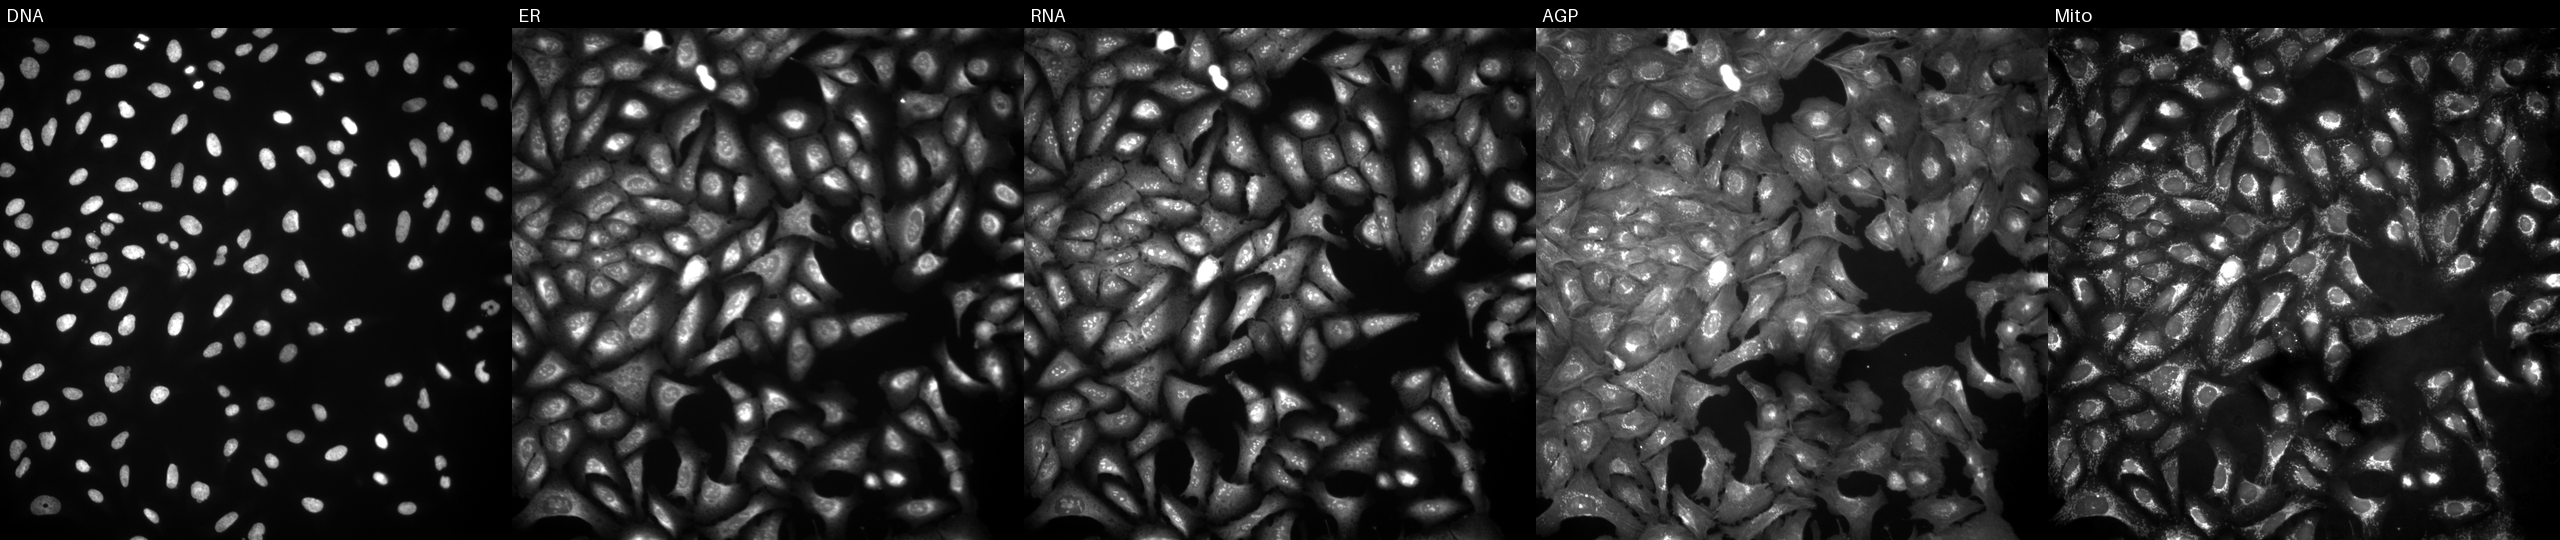
JUMP Cell Painting — ORF plate. U2OS cells transduced with an ORF construct for NPHP1 (JUMP id JCP2022_901033). Panels show, left to right, DNA, ER, RNA, AGP, and Mito. Source 4, plate BR00124790, well A17.